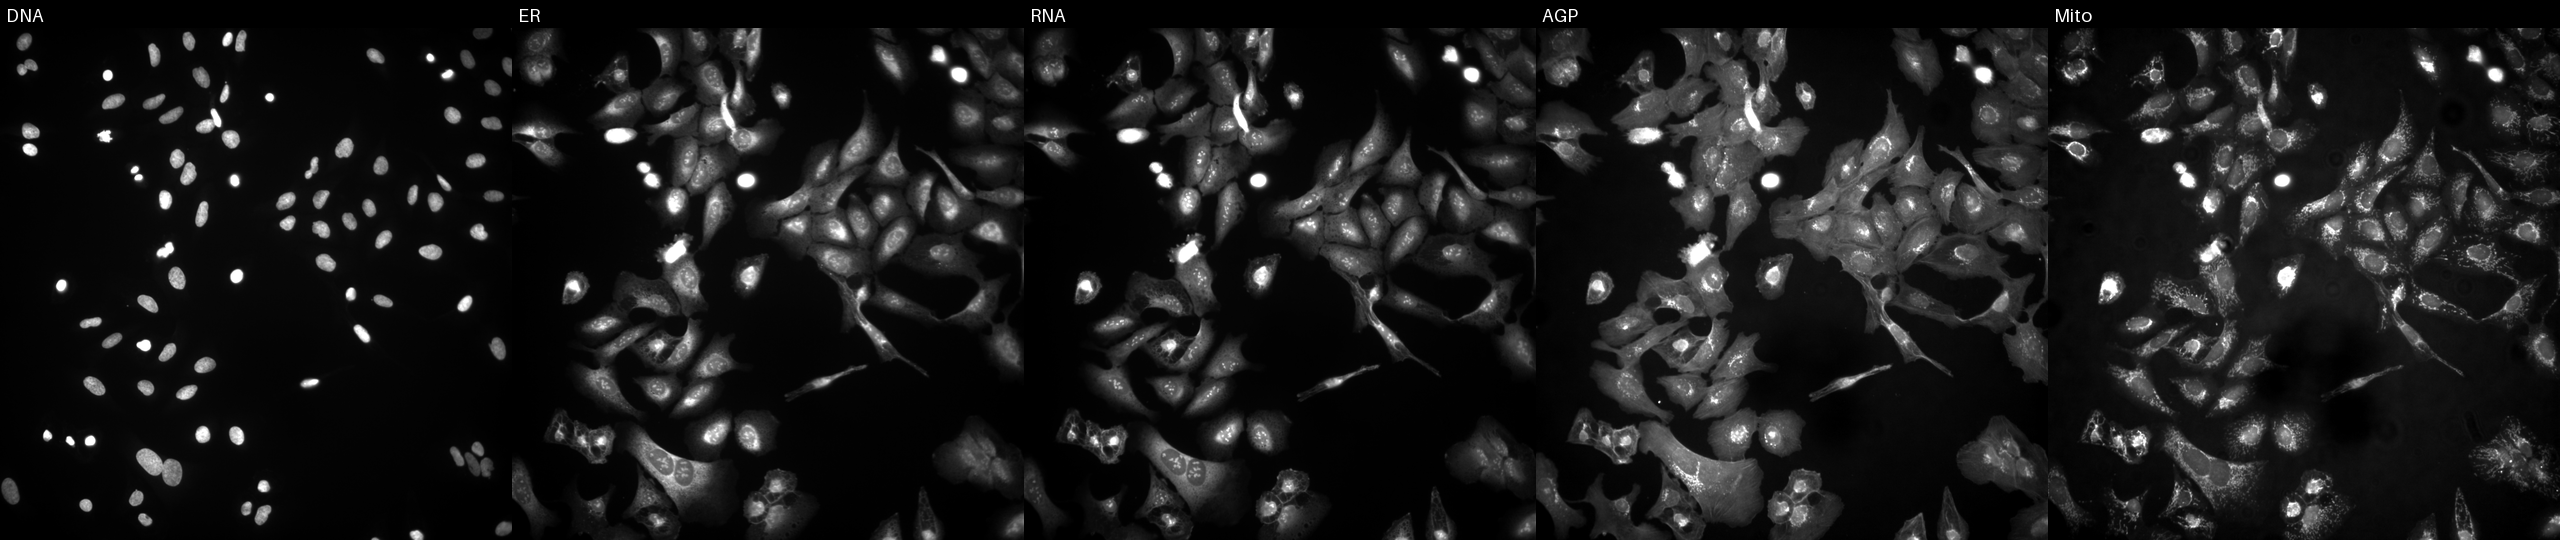
From left to right: Hoechst 33342, concanavalin A, SYTO 14, phalloidin and WGA, MitoTracker. U2OS osteosarcoma cells transduced with an ORF construct for OPN5. Cell Painting assay, JUMP-CP dataset.